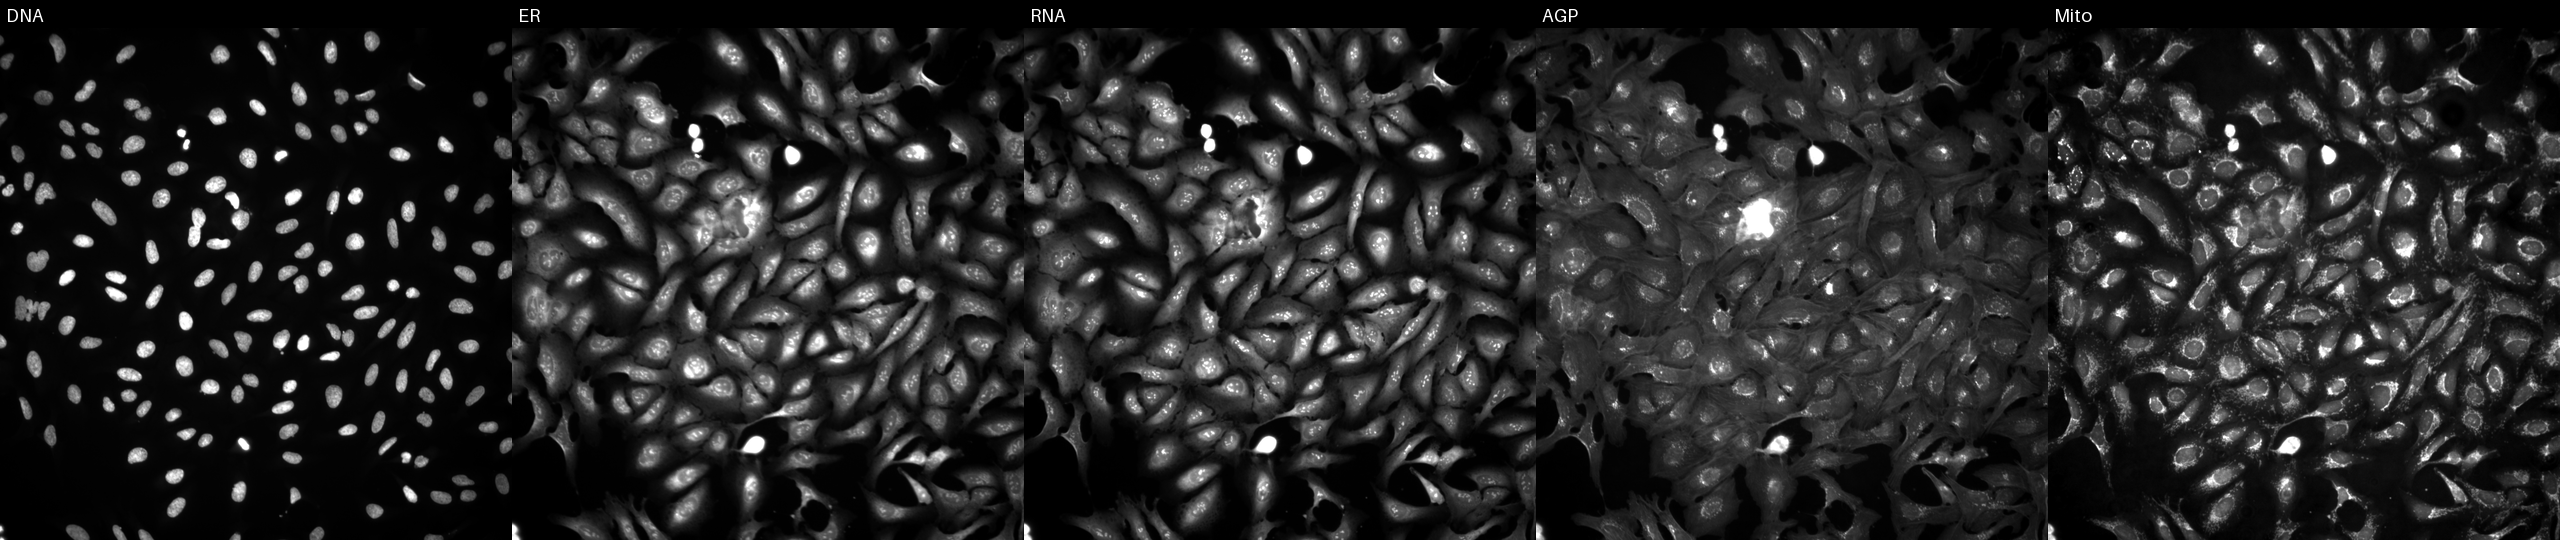
U2OS cells, Cell Painting assay, with PRKG1 overexpressed (ORF). The five panels, left to right, show DNA (nuclei); ER (endoplasmic reticulum); RNA (nucleoli and cytoplasmic RNA); AGP (actin cytoskeleton, Golgi, and plasma membrane); Mito (mitochondria). Each panel is percentile-stretched 16-bit fluorescence.